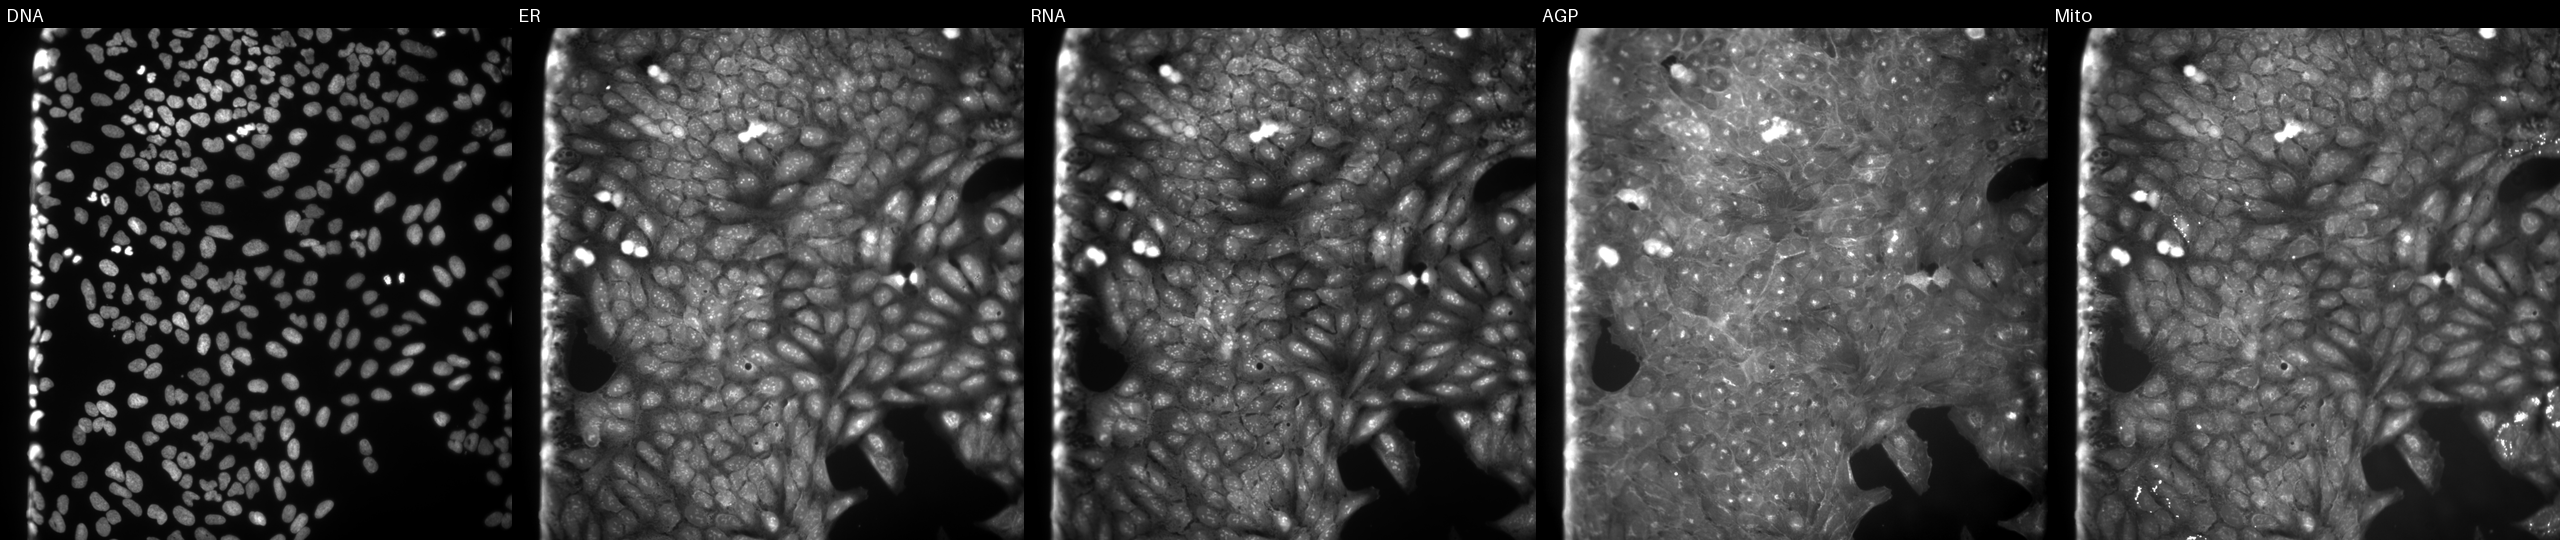
Panels show, left to right, DNA (nuclei); ER (endoplasmic reticulum); RNA (nucleoli and cytoplasmic RNA); AGP (actin cytoskeleton, Golgi, and plasma membrane); Mito (mitochondria). U2OS osteosarcoma cells treated with dexamethasone (positive-control compound). Cell Painting assay, JUMP-CP dataset.